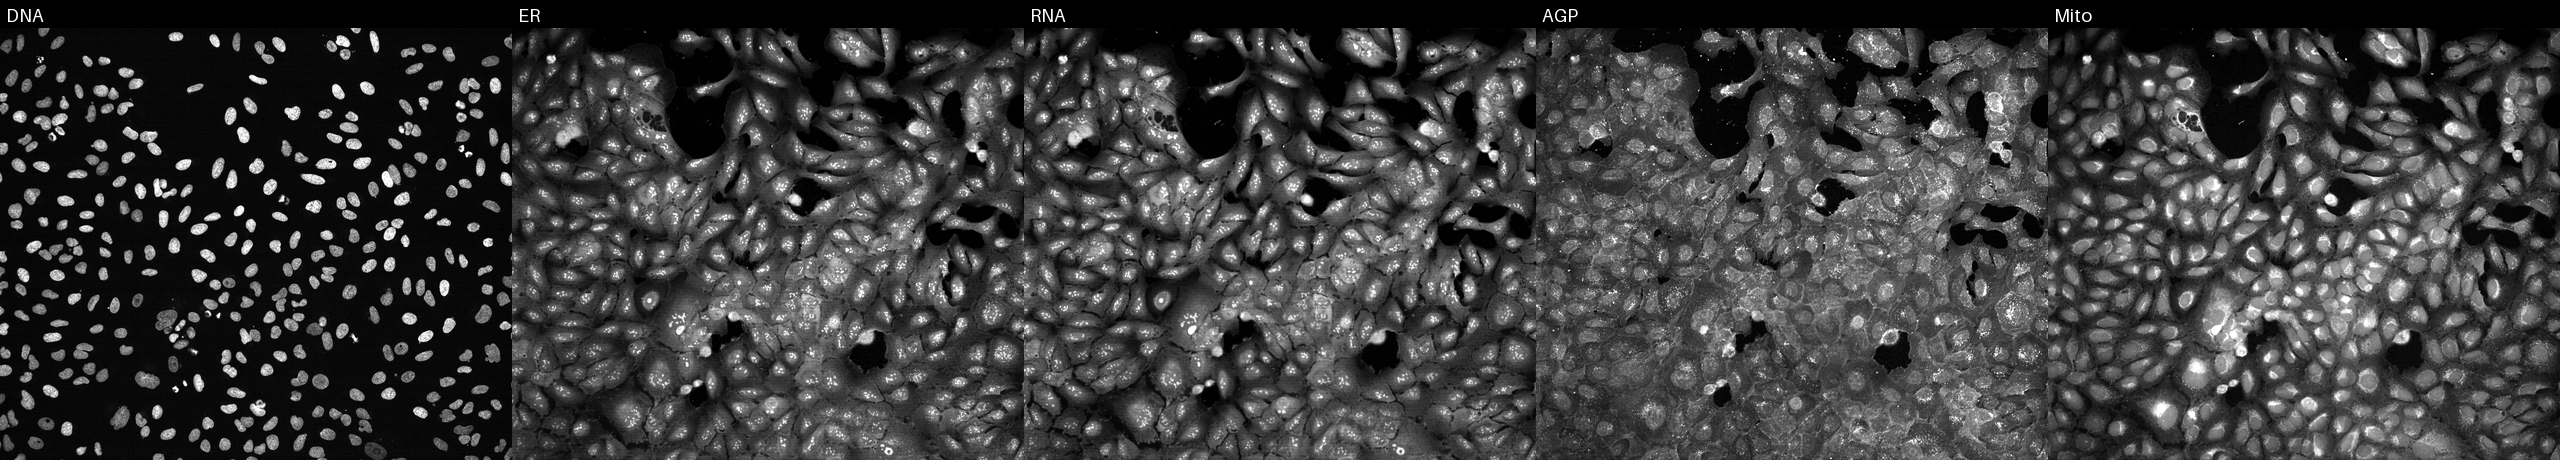
The five panels, left to right, show DNA, ER, RNA, AGP, and Mito. U2OS osteosarcoma cells following CRISPR knockout of DNM1 (JUMP id JCP2022_801876). Cell Painting assay, JUMP-CP dataset. Source 13, plate CP-CC9-R1-02, well E08.